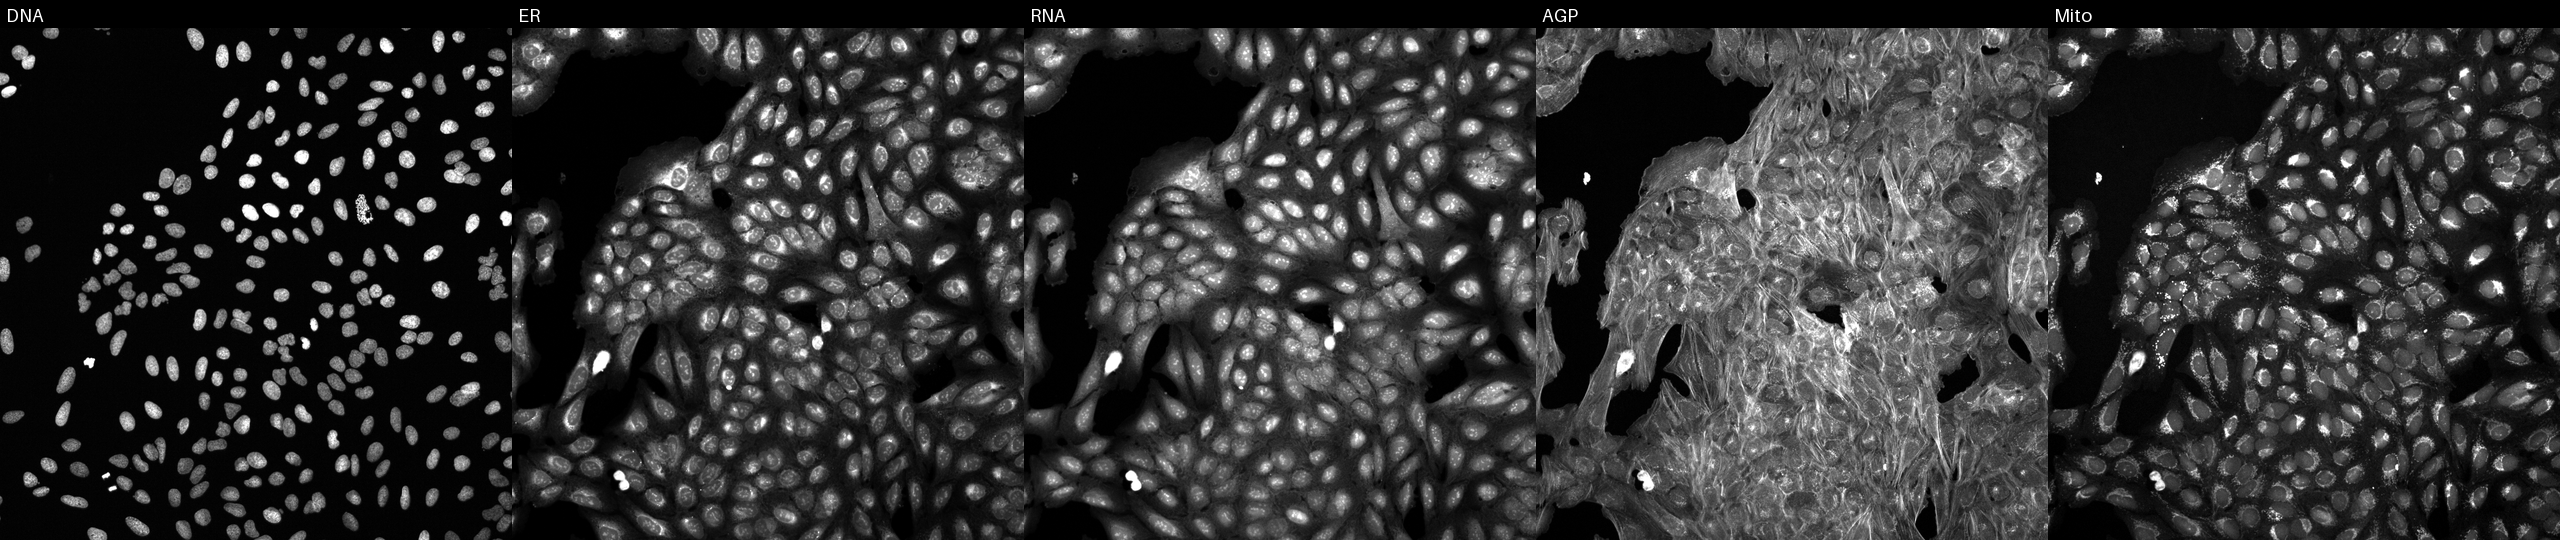
JUMP Cell Painting — TARGET2 plate. U2OS cells perturbed with a small-molecule compound (JUMP id JCP2022_048971). Panels show, left to right, Hoechst 33342, concanavalin A, SYTO 14, phalloidin and WGA, MitoTracker. Source 6, plate 110000294901, well A18.